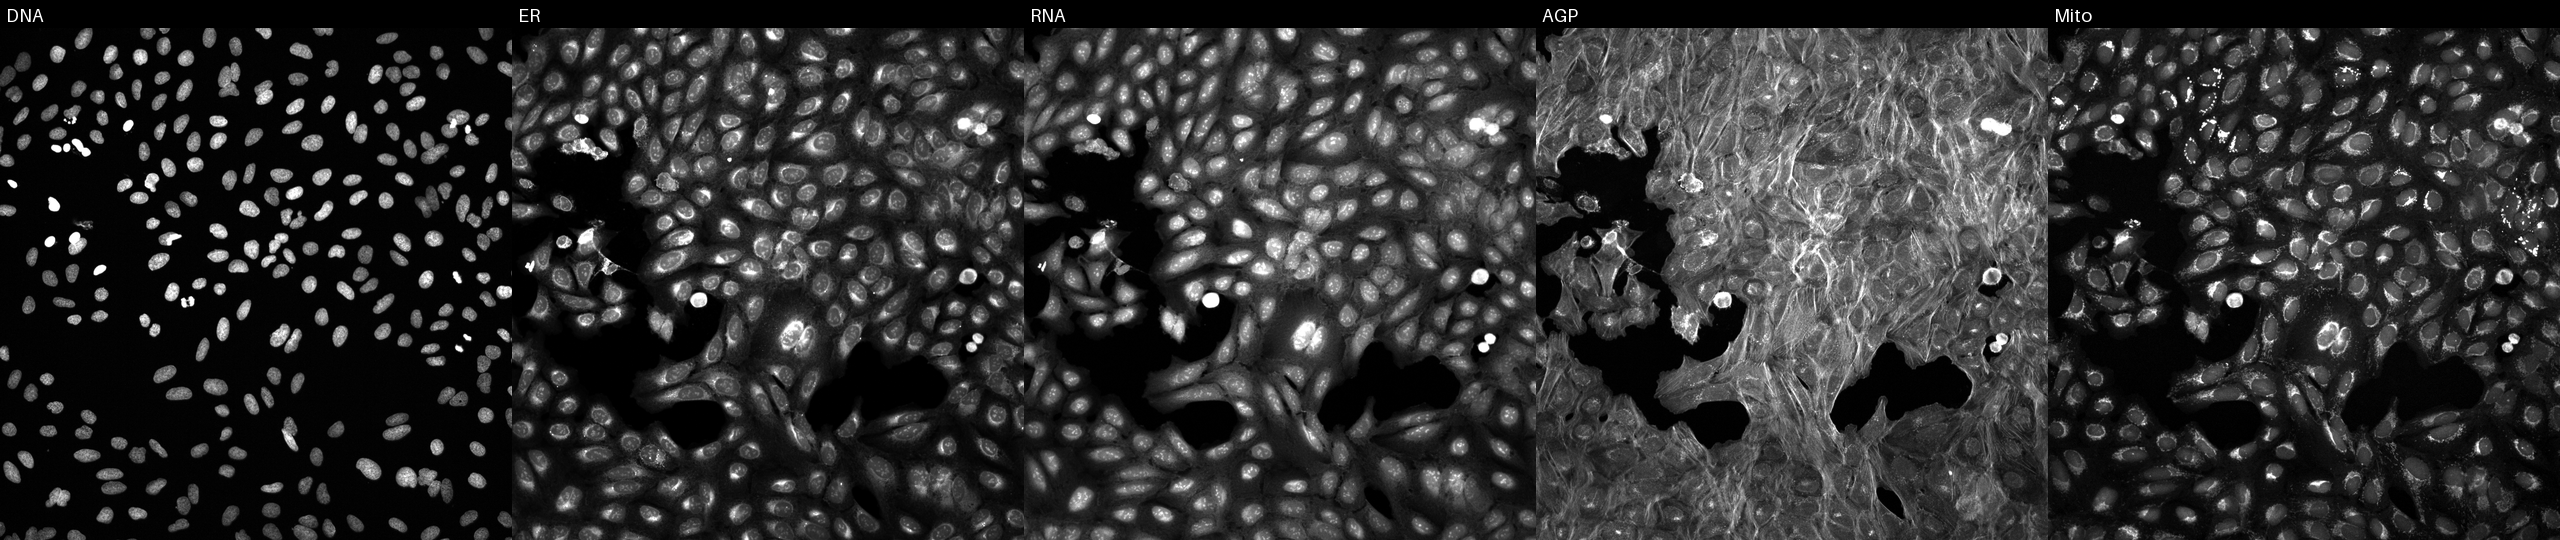
This image strip shows the five Cell Painting channels for a single field of U2OS cells exposed to DMSO alone as a negative control. Channels (left→right): Hoechst 33342, concanavalin A, SYTO 14, phalloidin and WGA, MitoTracker.